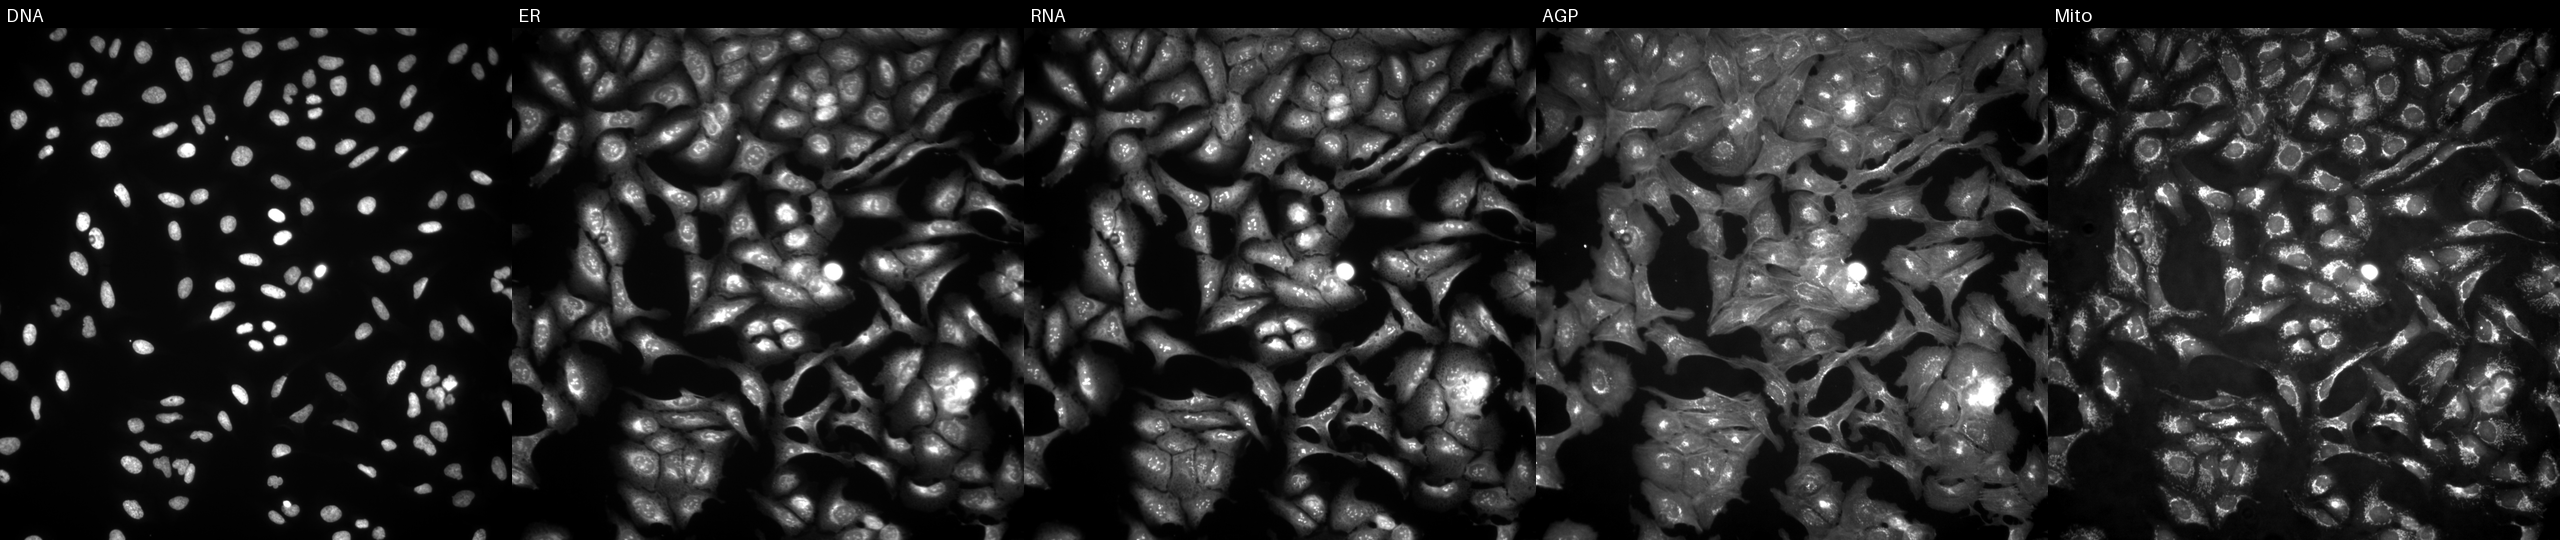
From left to right: Hoechst 33342, concanavalin A, SYTO 14, phalloidin and WGA, MitoTracker. U2OS osteosarcoma cells transduced with an ORF construct for SH3GLB1. Cell Painting assay, JUMP-CP dataset.